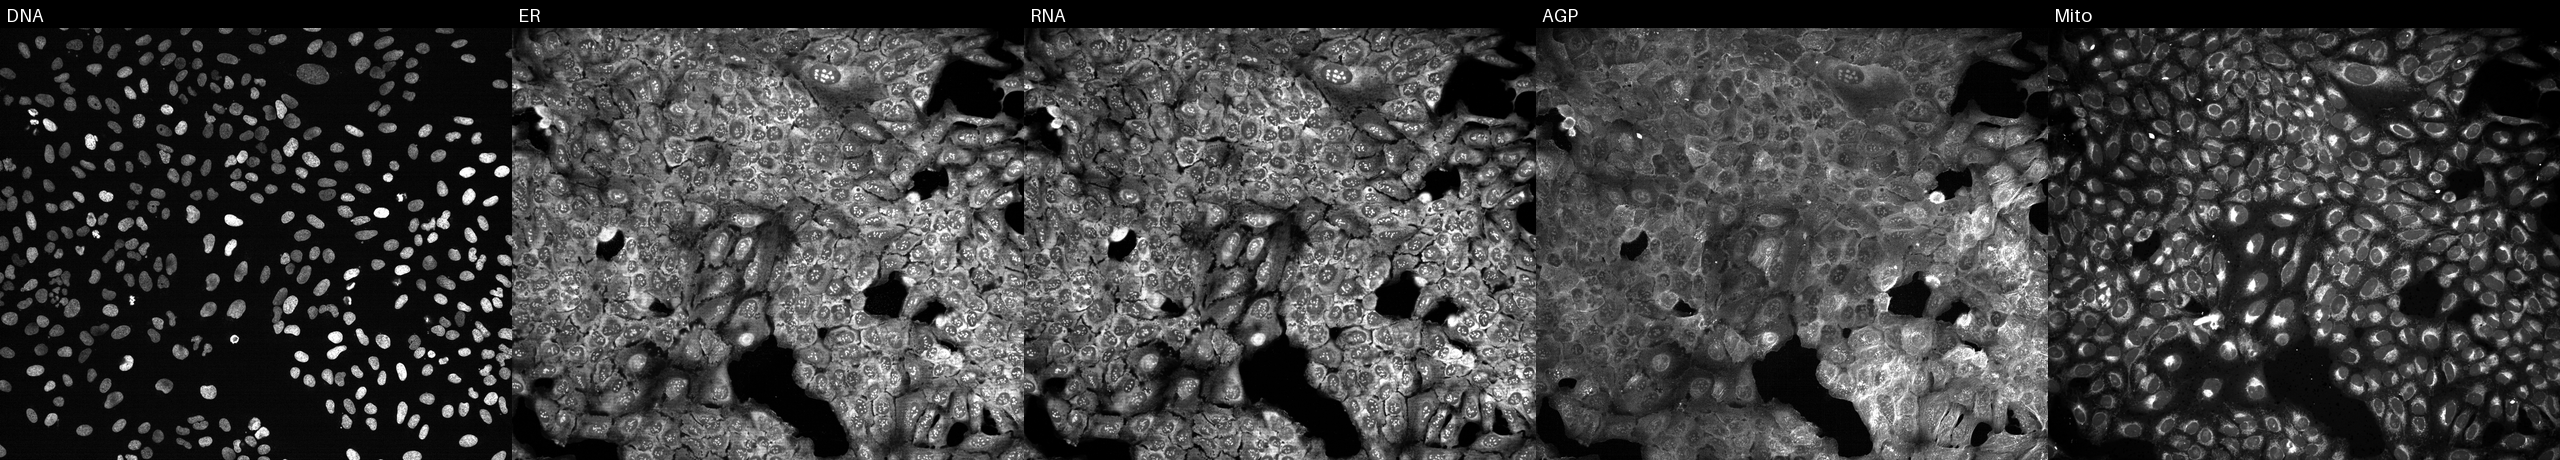
JUMP Cell Painting — CRISPR plate. U2OS cells CRISPR-edited to disrupt SULF1. From left to right: Hoechst 33342, concanavalin A, SYTO 14, phalloidin and WGA, MitoTracker.